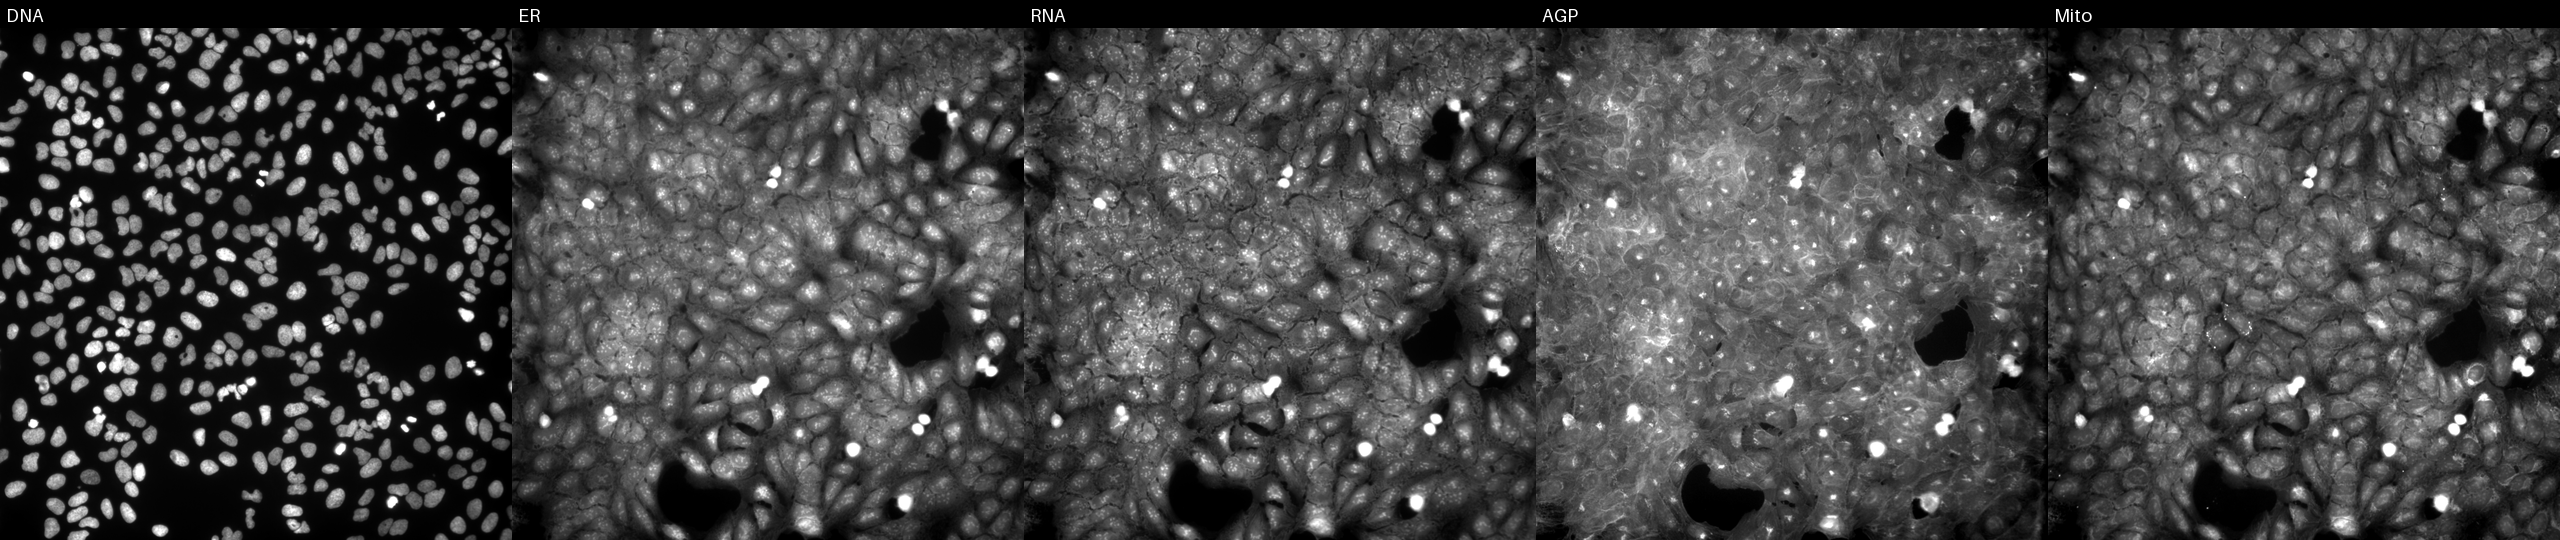
High-content fluorescence microscopy (Cell Painting). Cell line: U2OS. Perturbation: exposed to a small-molecule compound (InChIKey SCVGYZVGMGTVLX-UHFFFAOYSA-N) (JUMP id JCP2022_082371). The five panels, left to right, show Hoechst 33342, concanavalin A, SYTO 14, phalloidin and WGA, MitoTracker.